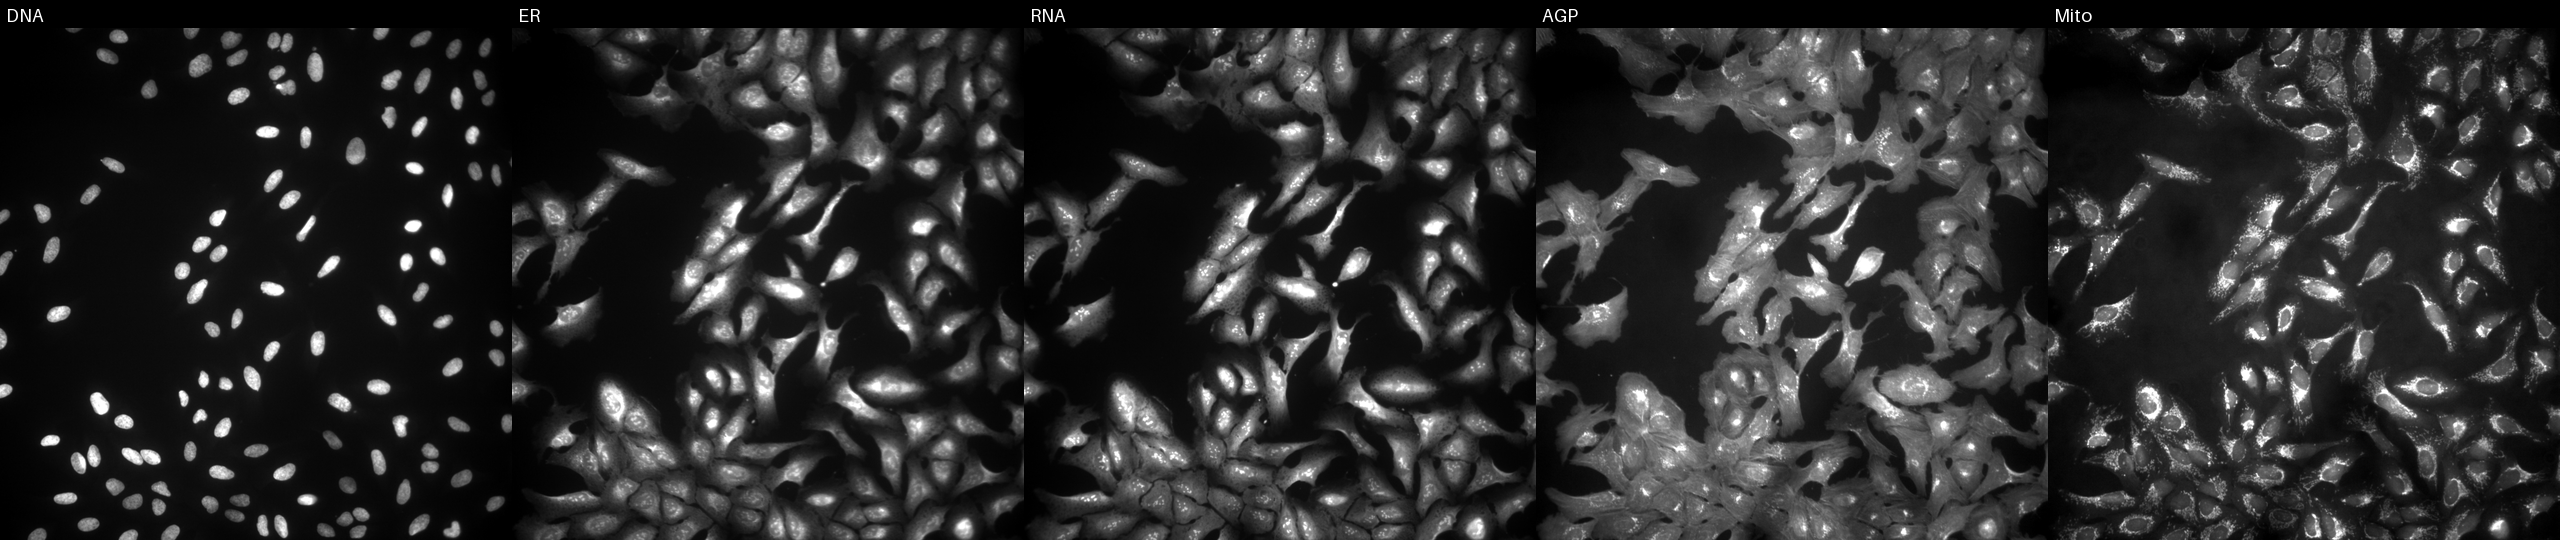
U2OS cells, Cell Painting assay, overexpressing CA9 via ORF transduction. From left to right: DNA, ER, RNA, AGP, and Mito. Each panel is percentile-stretched 16-bit fluorescence. Source 4, plate BR00123506, well K19.